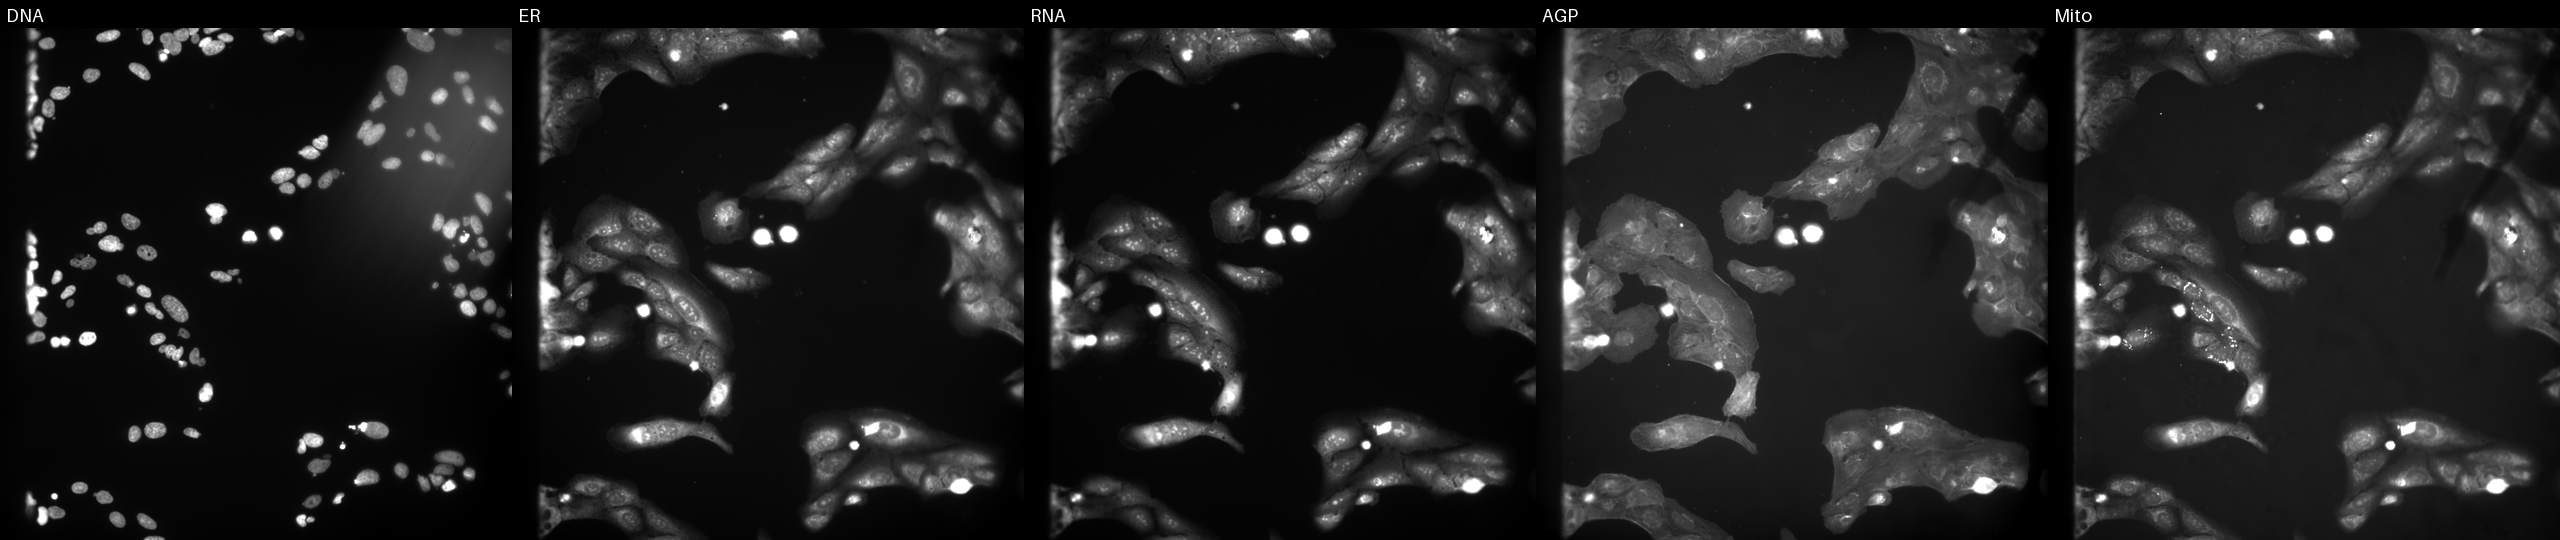
JUMP Cell Painting — COMPOUND plate. U2OS cells exposed to a small-molecule compound (InChIKey QXWYDYPKQDCXMY-UHFFFAOYSA-N). From left to right: Hoechst 33342, concanavalin A, SYTO 14, phalloidin and WGA, MitoTracker. Source 9, plate GR00003381, well A06.